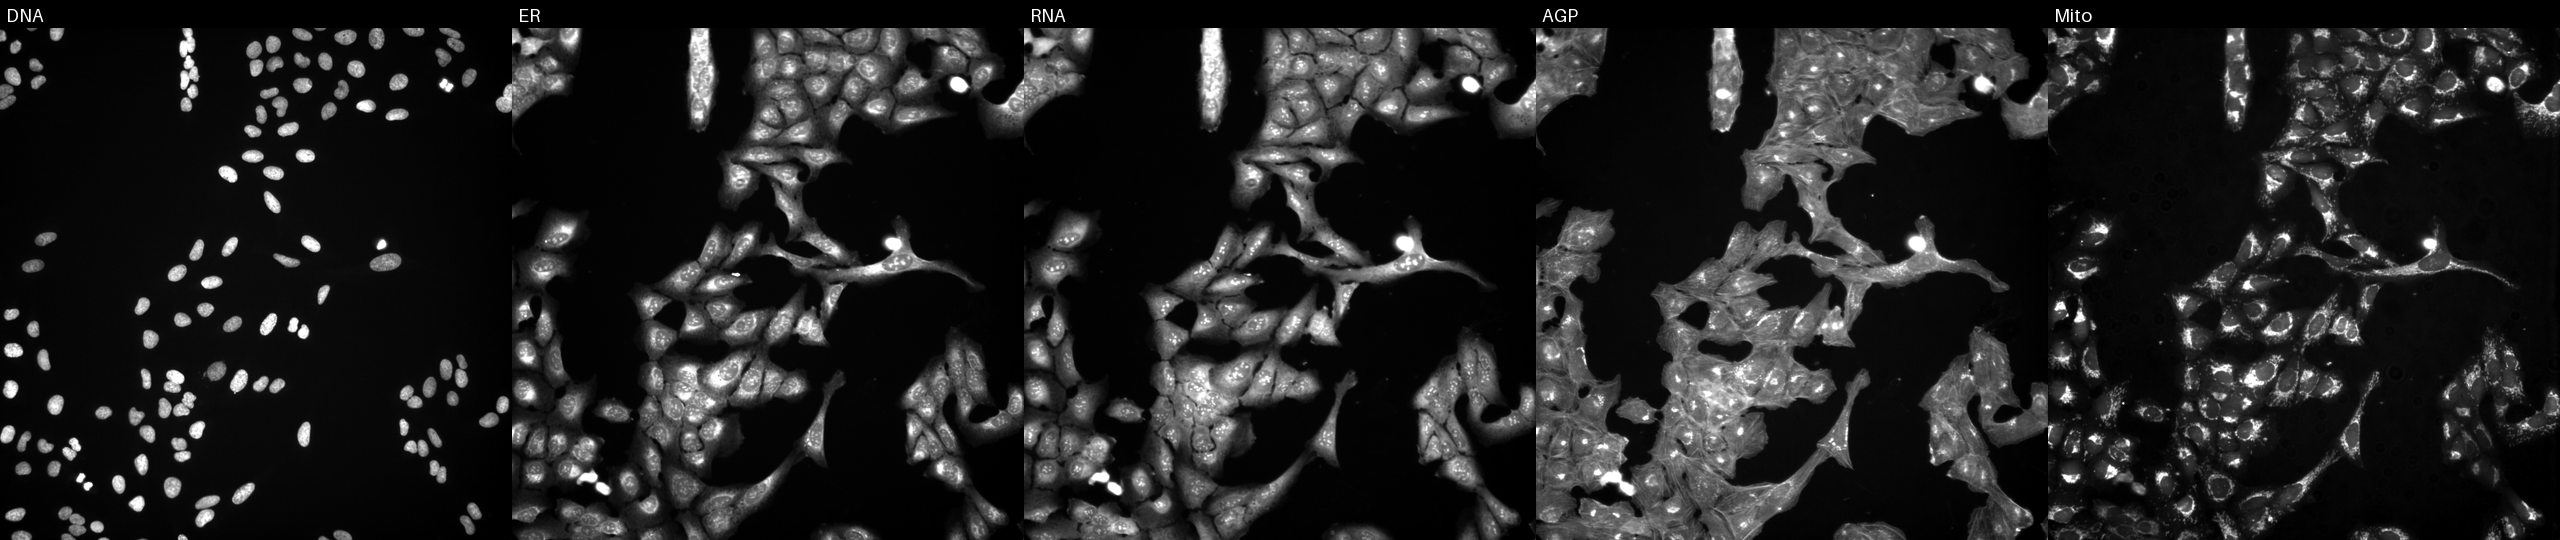
JUMP Cell Painting — COMPOUND plate. U2OS cells treated with a small-molecule compound (InChIKey BBDOZRLFYBHBHM-UHFFFAOYSA-N) [SMILES: CSc1ccc(Cl)c(C(=O)OCC(=O)N2CCOCC2)c1] (JUMP id JCP2022_005166). From left to right: DNA, ER, RNA, AGP, and Mito.